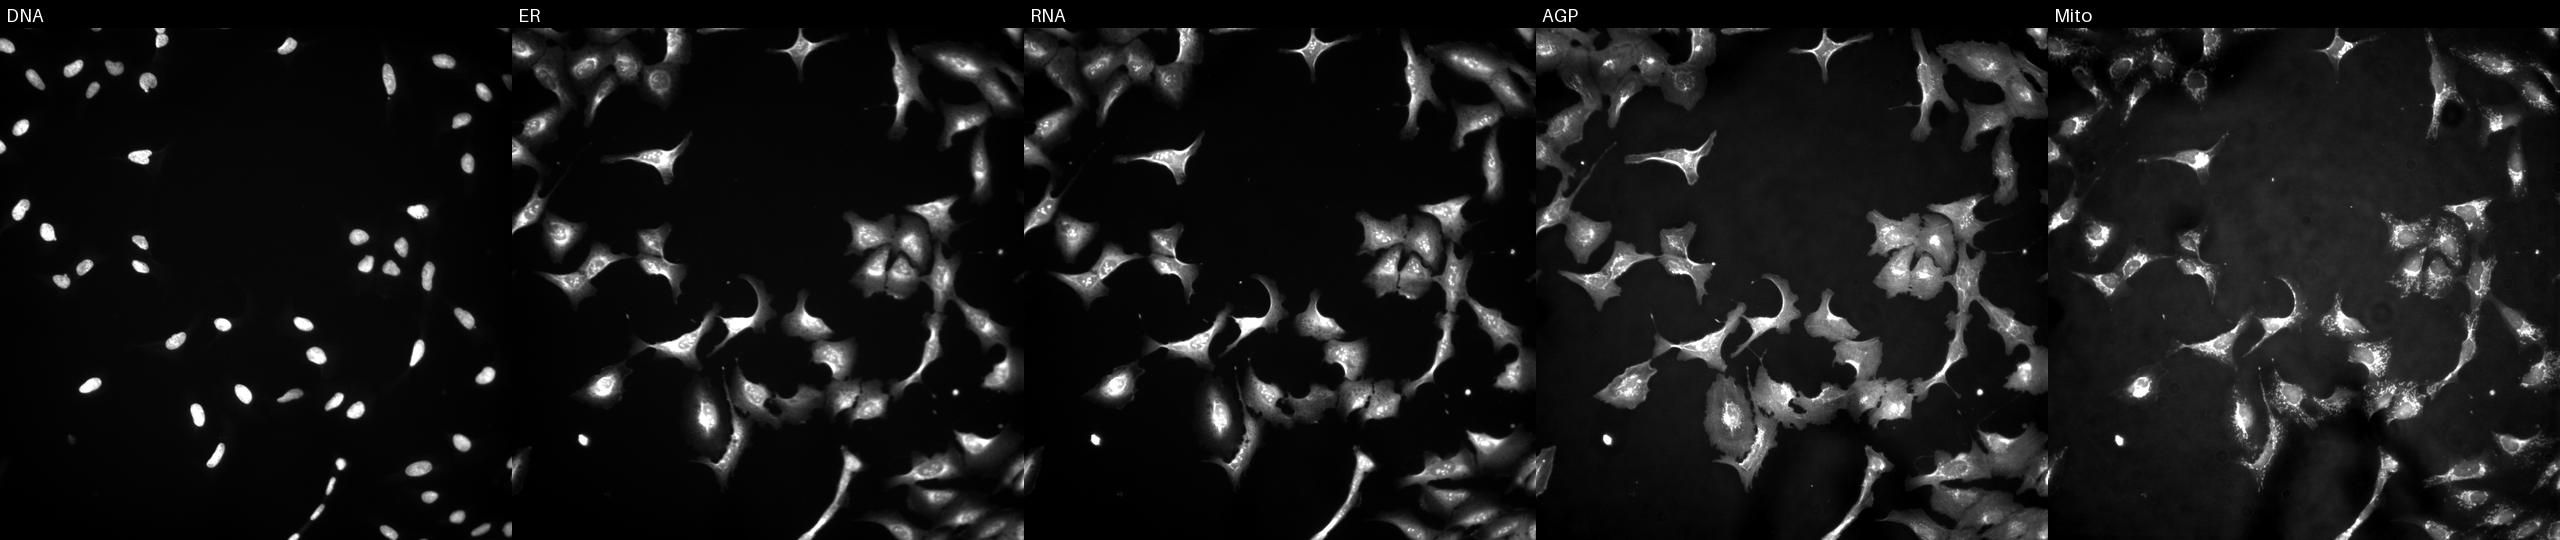
This image strip shows the five Cell Painting channels for a single field of U2OS cells overexpressing NBPF3 via ORF transduction. Panels show, left to right, Hoechst 33342, concanavalin A, SYTO 14, phalloidin and WGA, MitoTracker. Source 4, plate BR00121543, well L22.